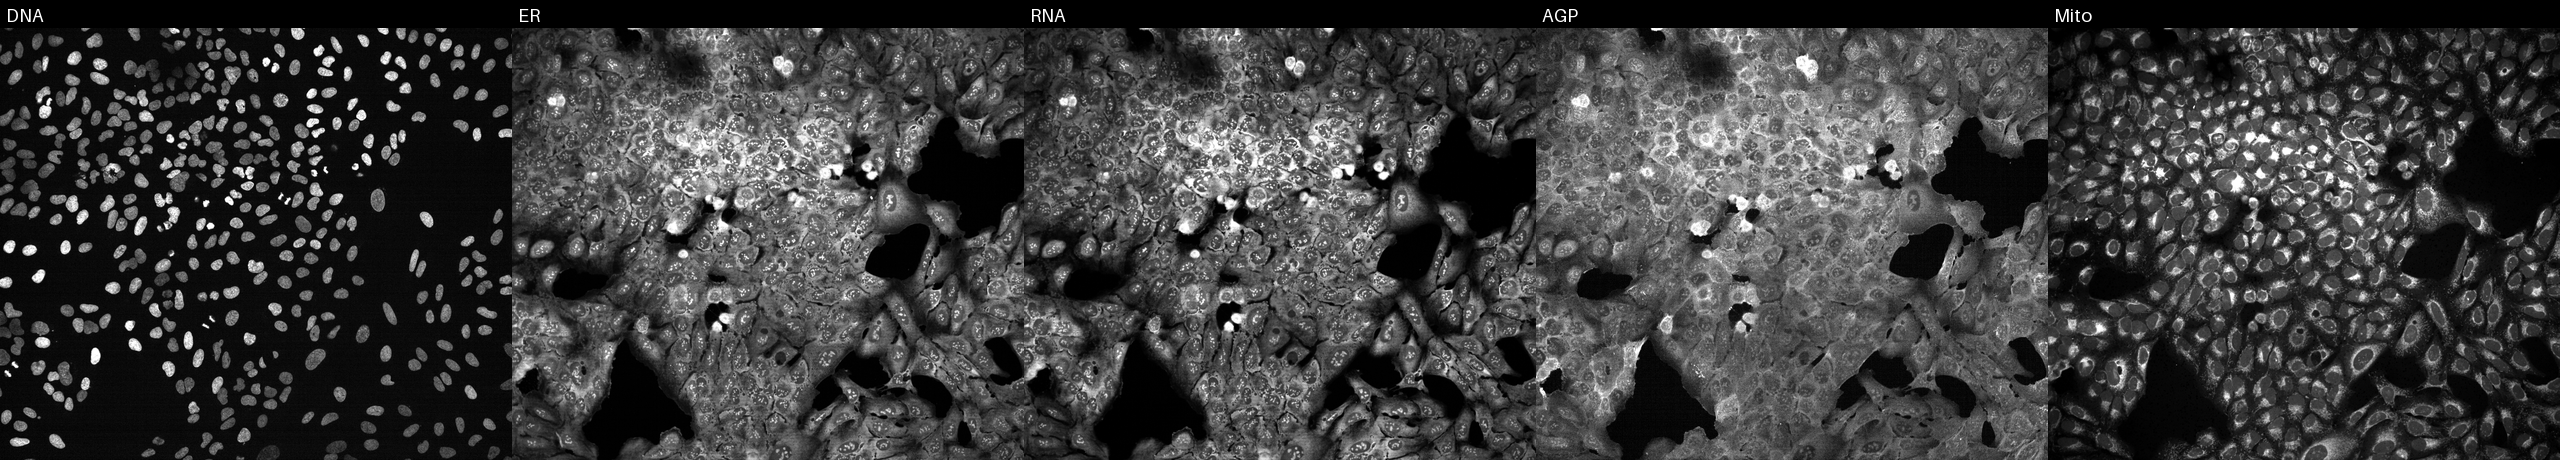
Five-channel Cell Painting image of U2OS cells with GDI1 knocked out by CRISPR. Panels show, left to right, DNA, ER, RNA, AGP, and Mito. Source 13, plate CP-CC9-R3-02, well N11.